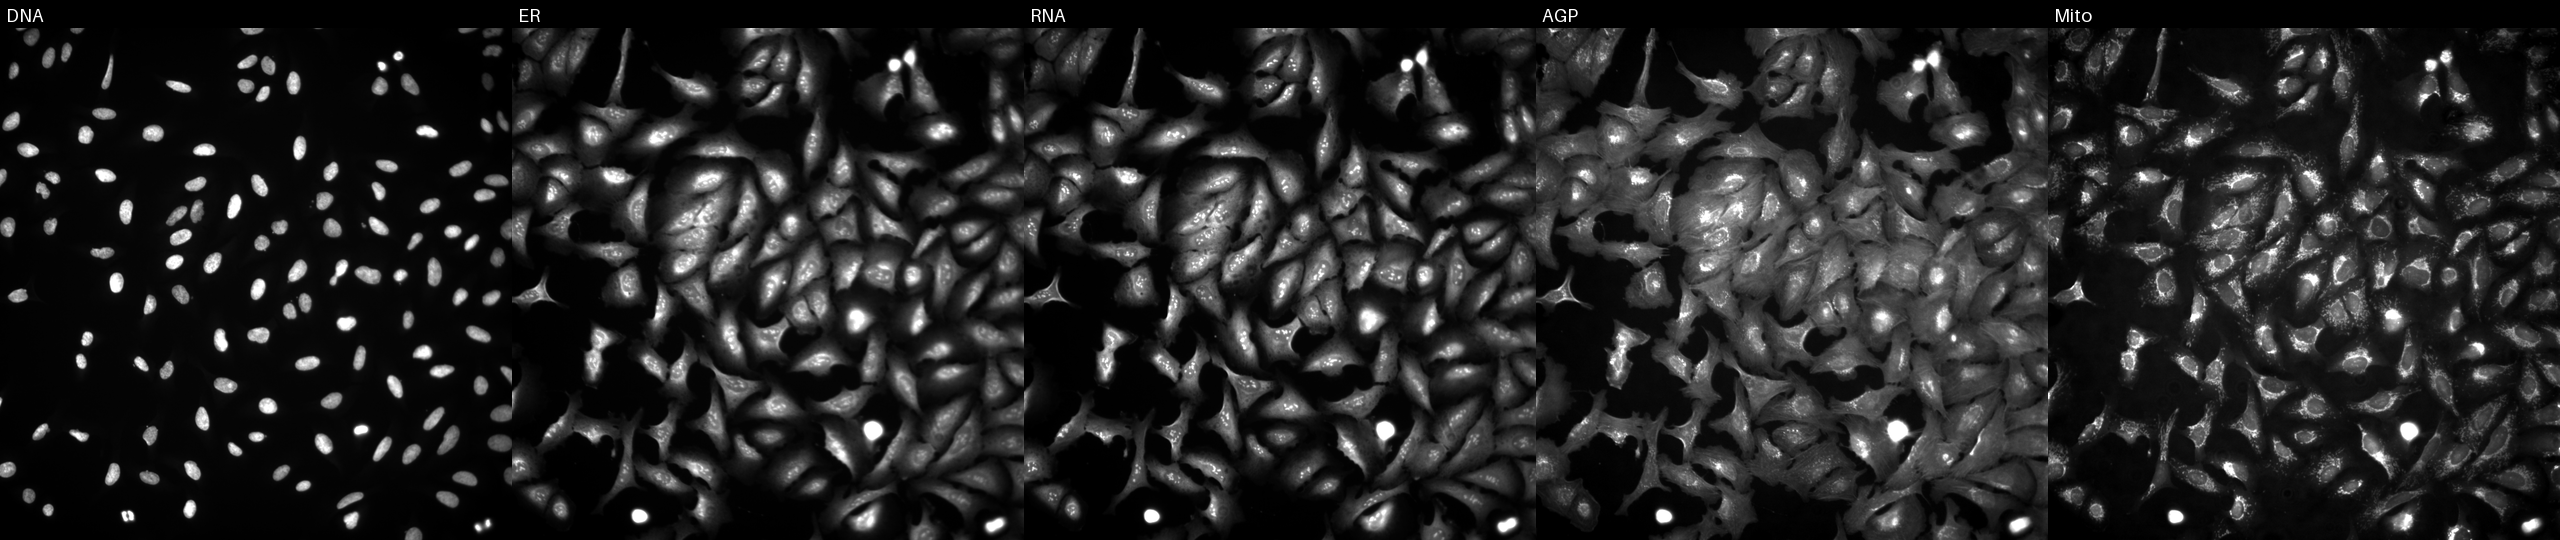
JUMP Cell Painting — ORF plate. U2OS cells transduced with an ORF construct for EIF4E2 (JUMP id JCP2022_906939). The five panels, left to right, show DNA (nuclei); ER (endoplasmic reticulum); RNA (nucleoli and cytoplasmic RNA); AGP (actin cytoskeleton, Golgi, and plasma membrane); Mito (mitochondria).